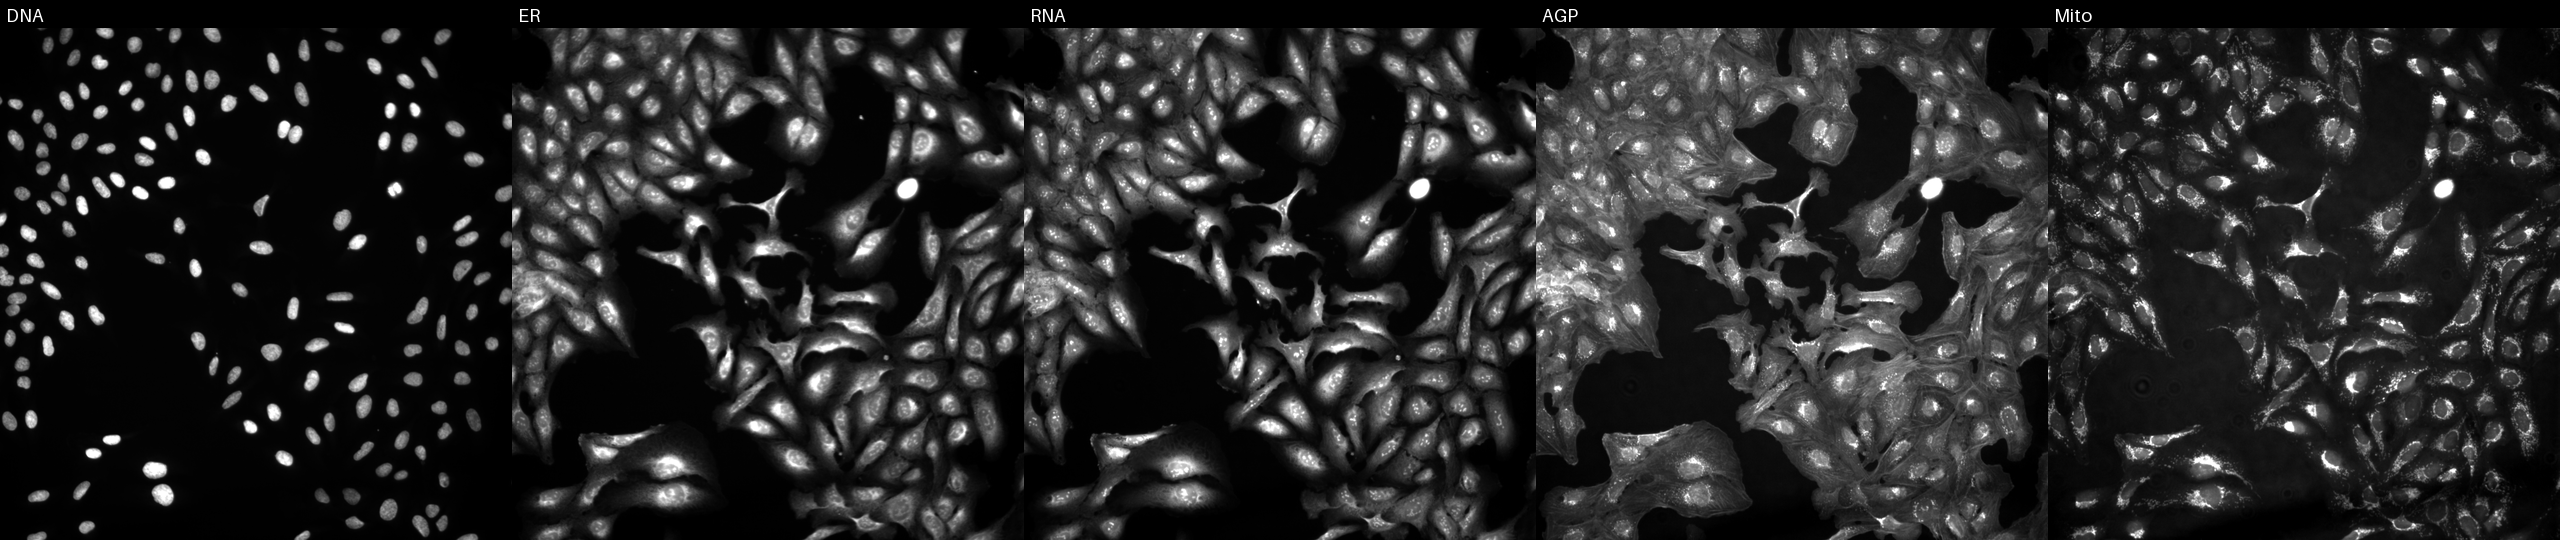
JUMP Cell Painting — ORF plate. U2OS cells untreated (empty-well control) (JUMP id JCP2022_999999). The five panels, left to right, show DNA (nuclei); ER (endoplasmic reticulum); RNA (nucleoli and cytoplasmic RNA); AGP (actin cytoskeleton, Golgi, and plasma membrane); Mito (mitochondria). Source 4, plate BR00124793, well D24.